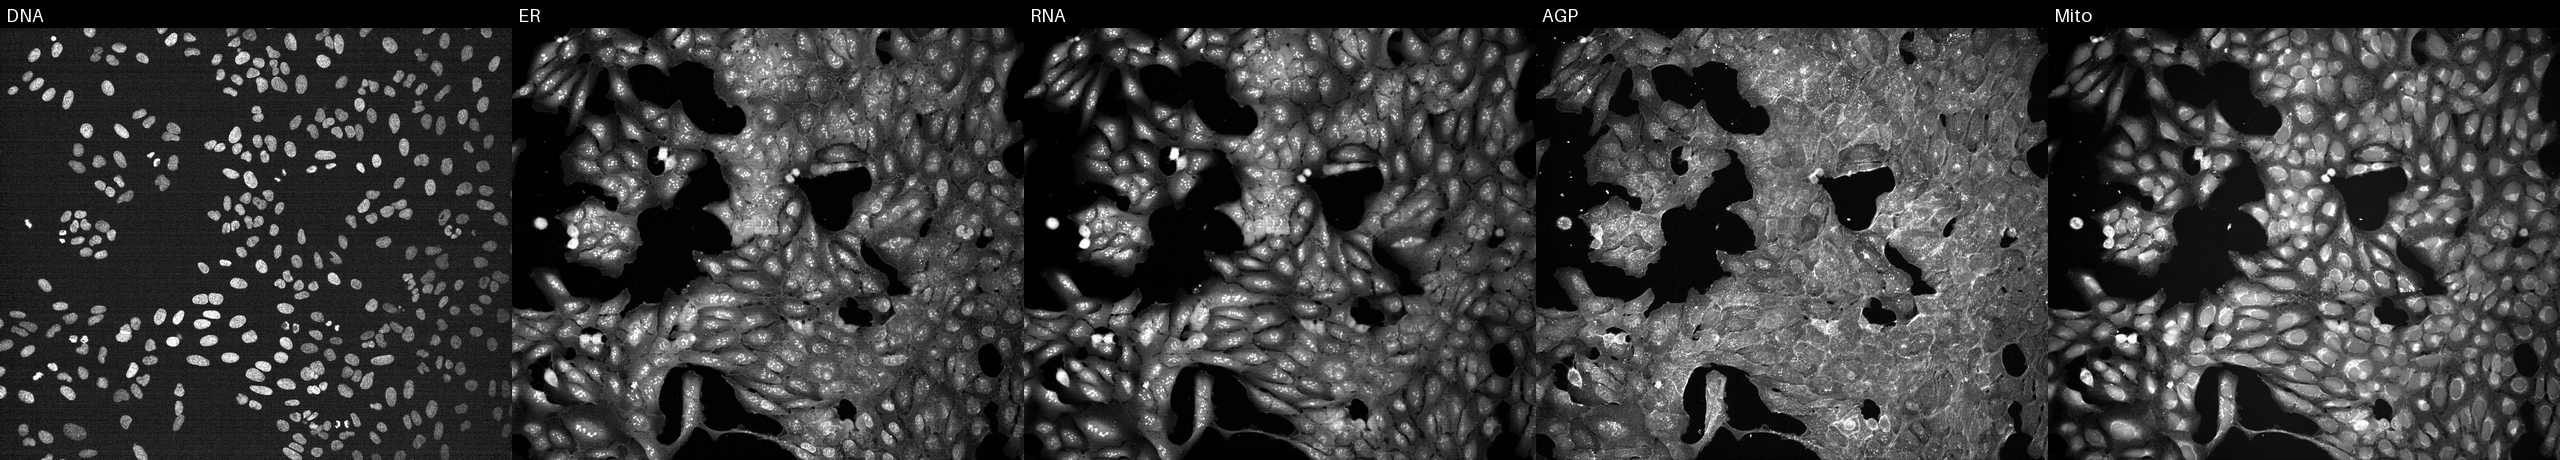
JUMP Cell Painting — TARGET2 plate. U2OS cells treated with a small-molecule compound (InChIKey NUKYPUAOHBNCPY-UHFFFAOYSA-N). Panels show, left to right, DNA (nuclei); ER (endoplasmic reticulum); RNA (nucleoli and cytoplasmic RNA); AGP (actin cytoskeleton, Golgi, and plasma membrane); Mito (mitochondria).